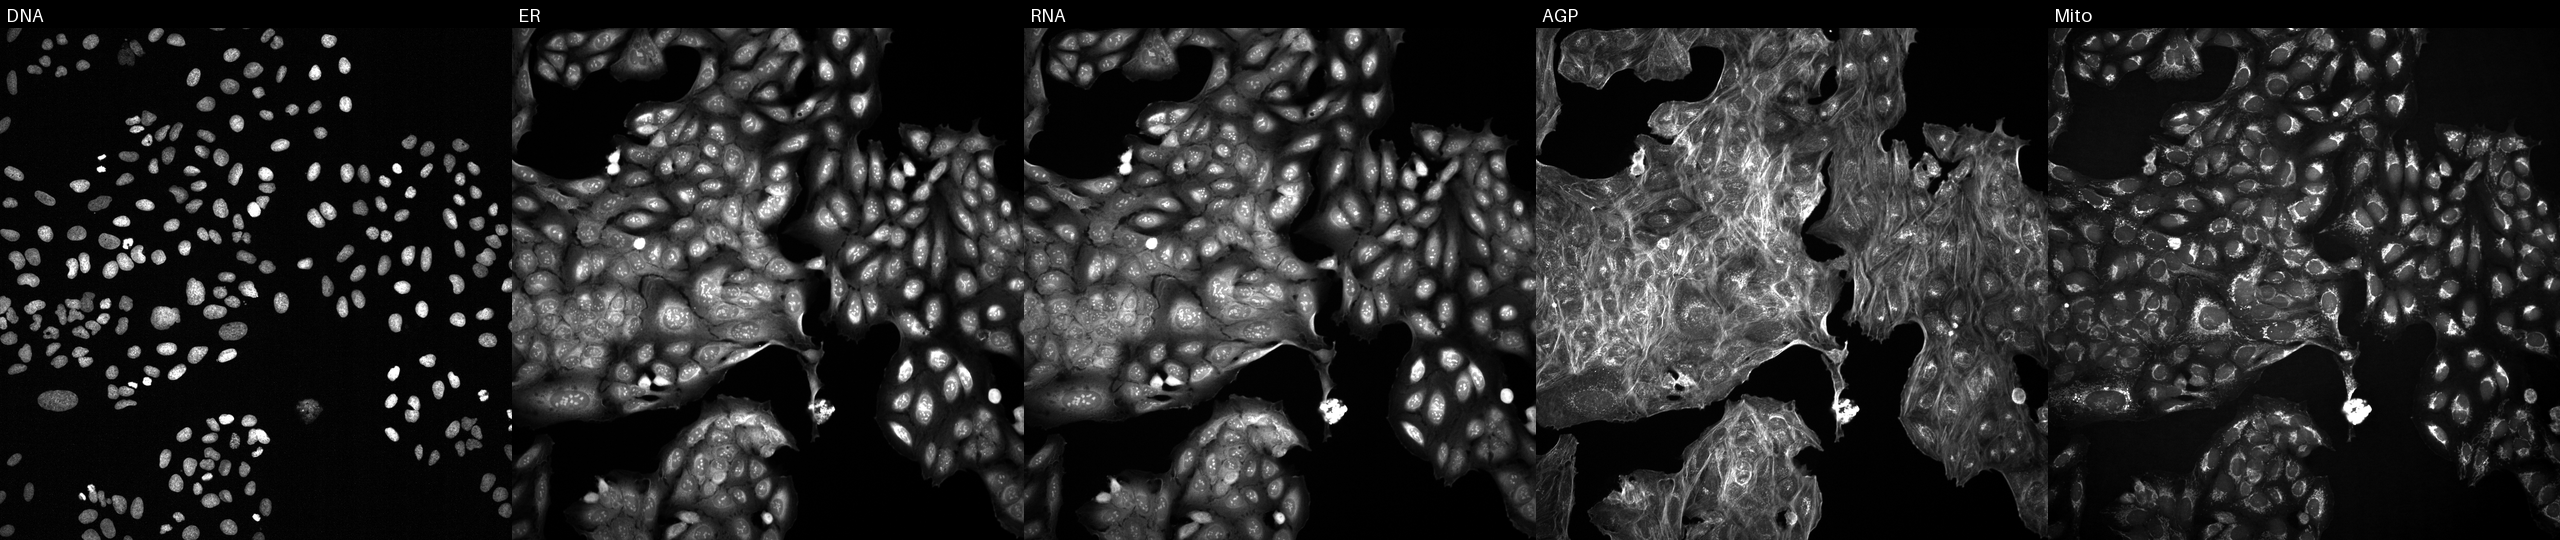
U2OS cells, Cell Painting assay, with an unidentified perturbation (not annotated in JUMP metadata). Channels (left→right): Hoechst 33342, concanavalin A, SYTO 14, phalloidin and WGA, MitoTracker. Each panel is percentile-stretched 16-bit fluorescence.